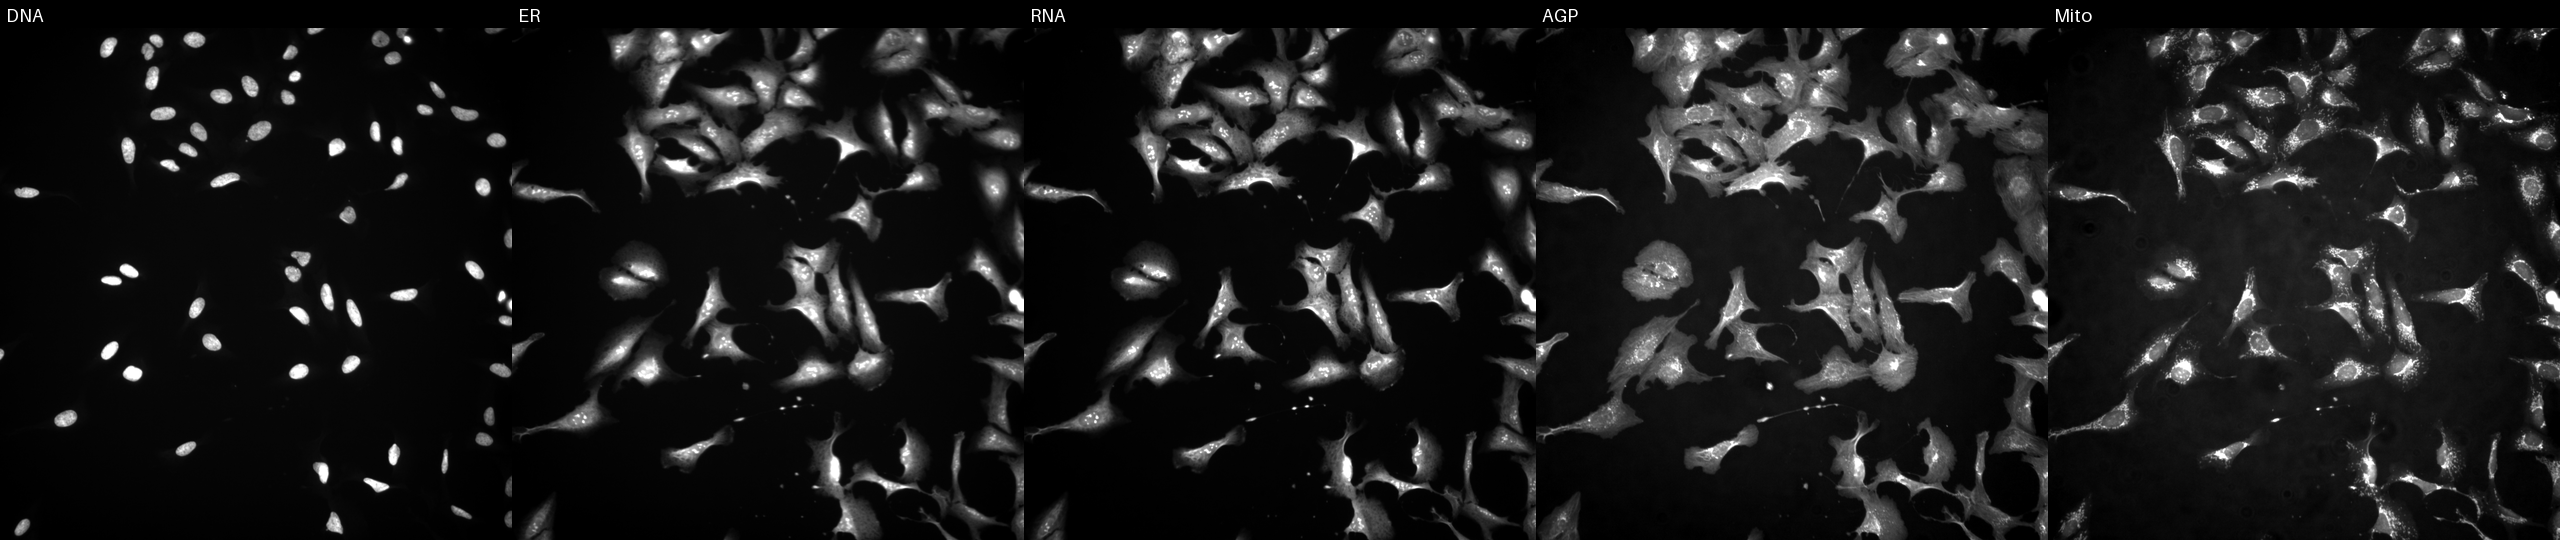
JUMP Cell Painting — ORF plate. U2OS cells overexpressing KLF6 via ORF transduction (JUMP id JCP2022_910016). The five panels, left to right, show Hoechst 33342, concanavalin A, SYTO 14, phalloidin and WGA, MitoTracker.